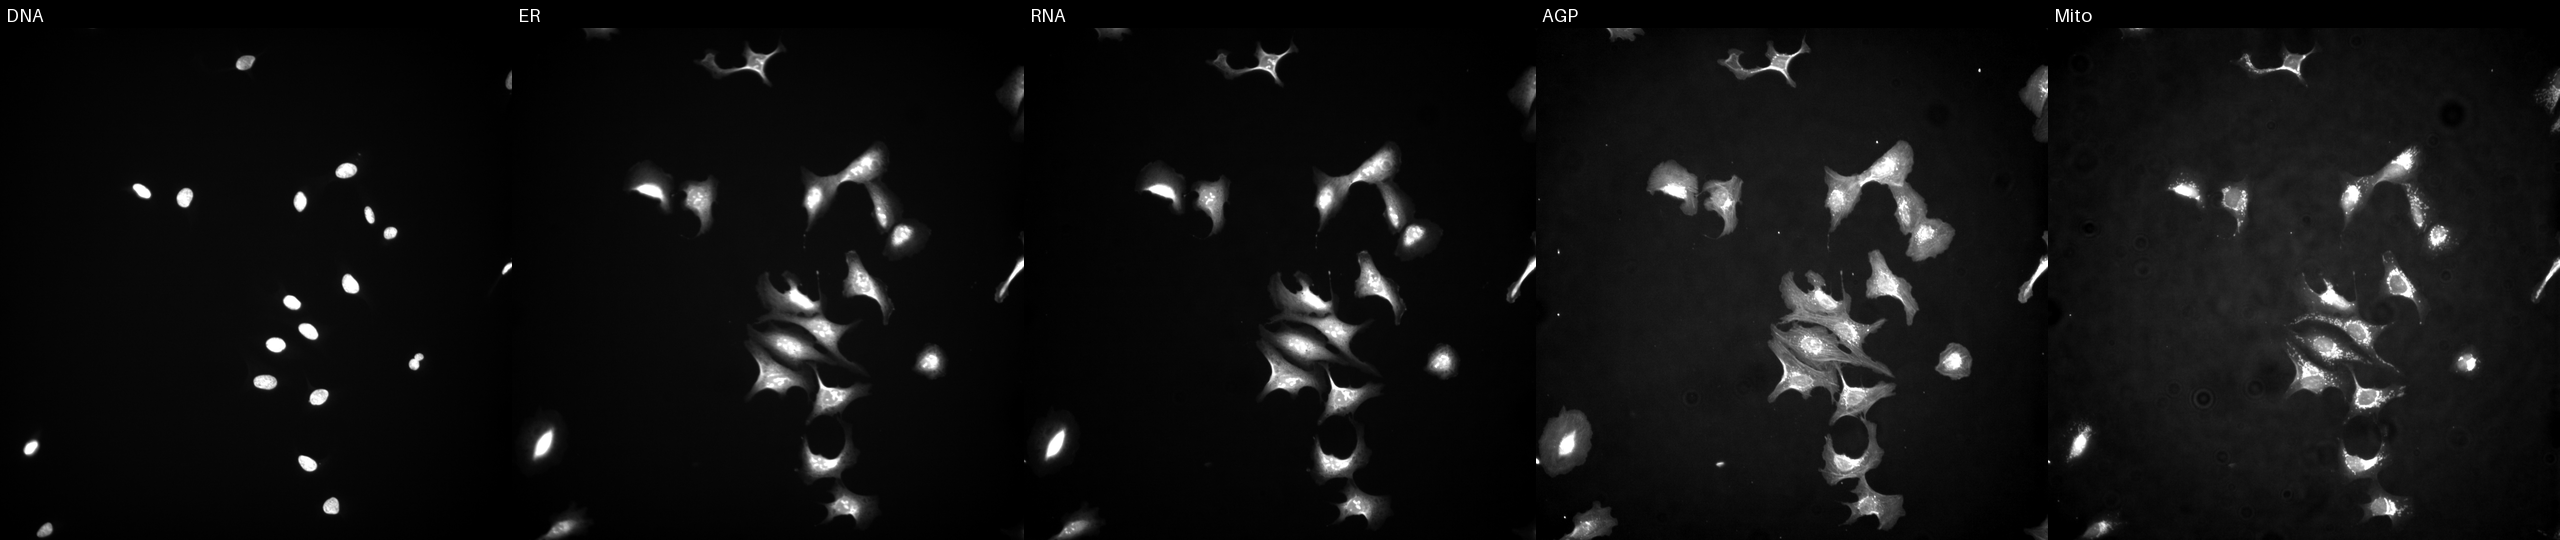
U2OS cells, Cell Painting assay, transduced with an ORF construct for SCMH1. Channels (left→right): DNA, ER, RNA, AGP, and Mito. Each panel is percentile-stretched 16-bit fluorescence.